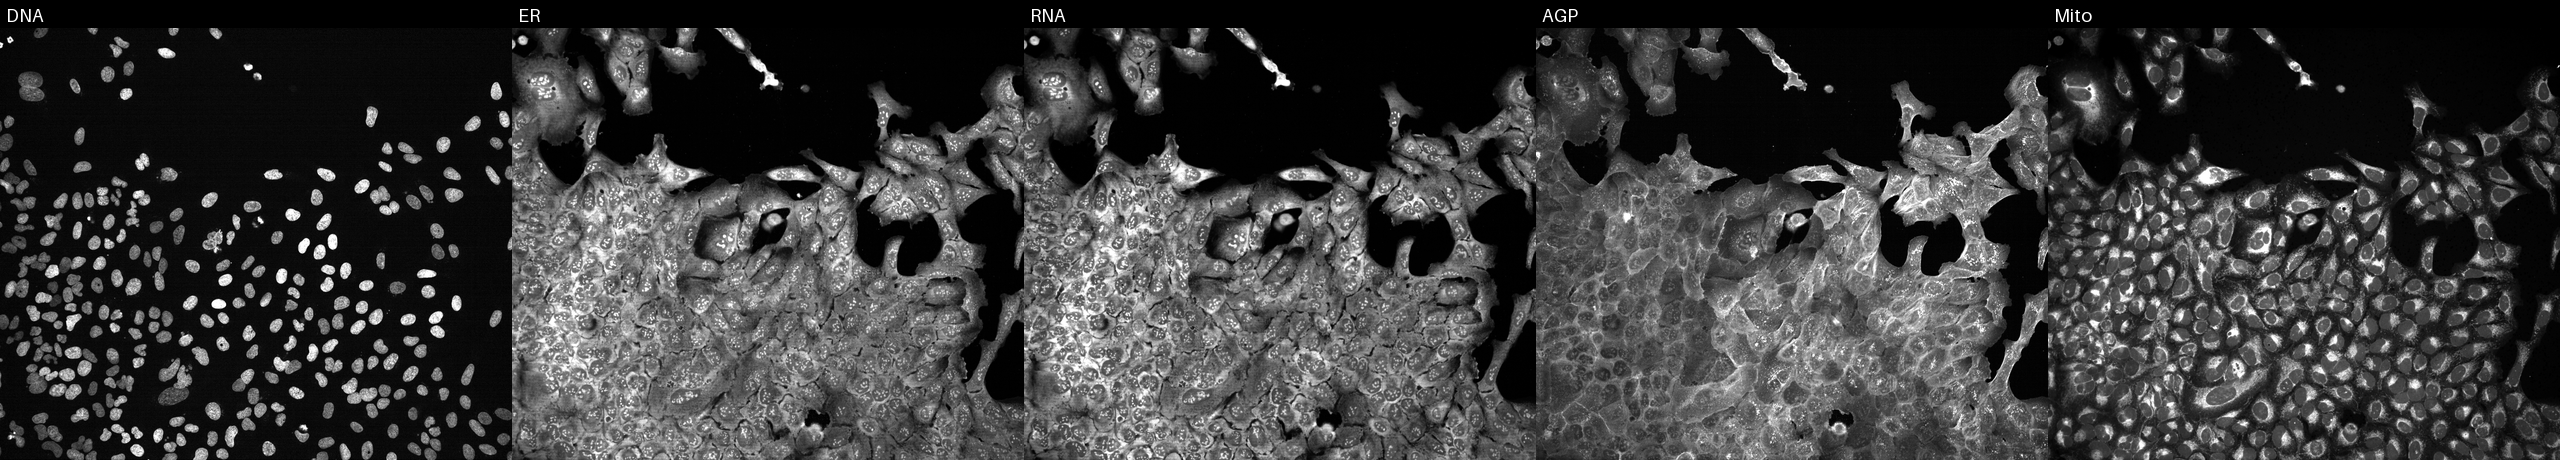
High-content fluorescence microscopy (Cell Painting). Cell line: U2OS. Perturbation: CRISPR-edited to disrupt MMP27 (JUMP id JCP2022_804224). Panels show, left to right, Hoechst 33342, concanavalin A, SYTO 14, phalloidin and WGA, MitoTracker. Source 13, plate CP-CC9-R6-19, well I17.